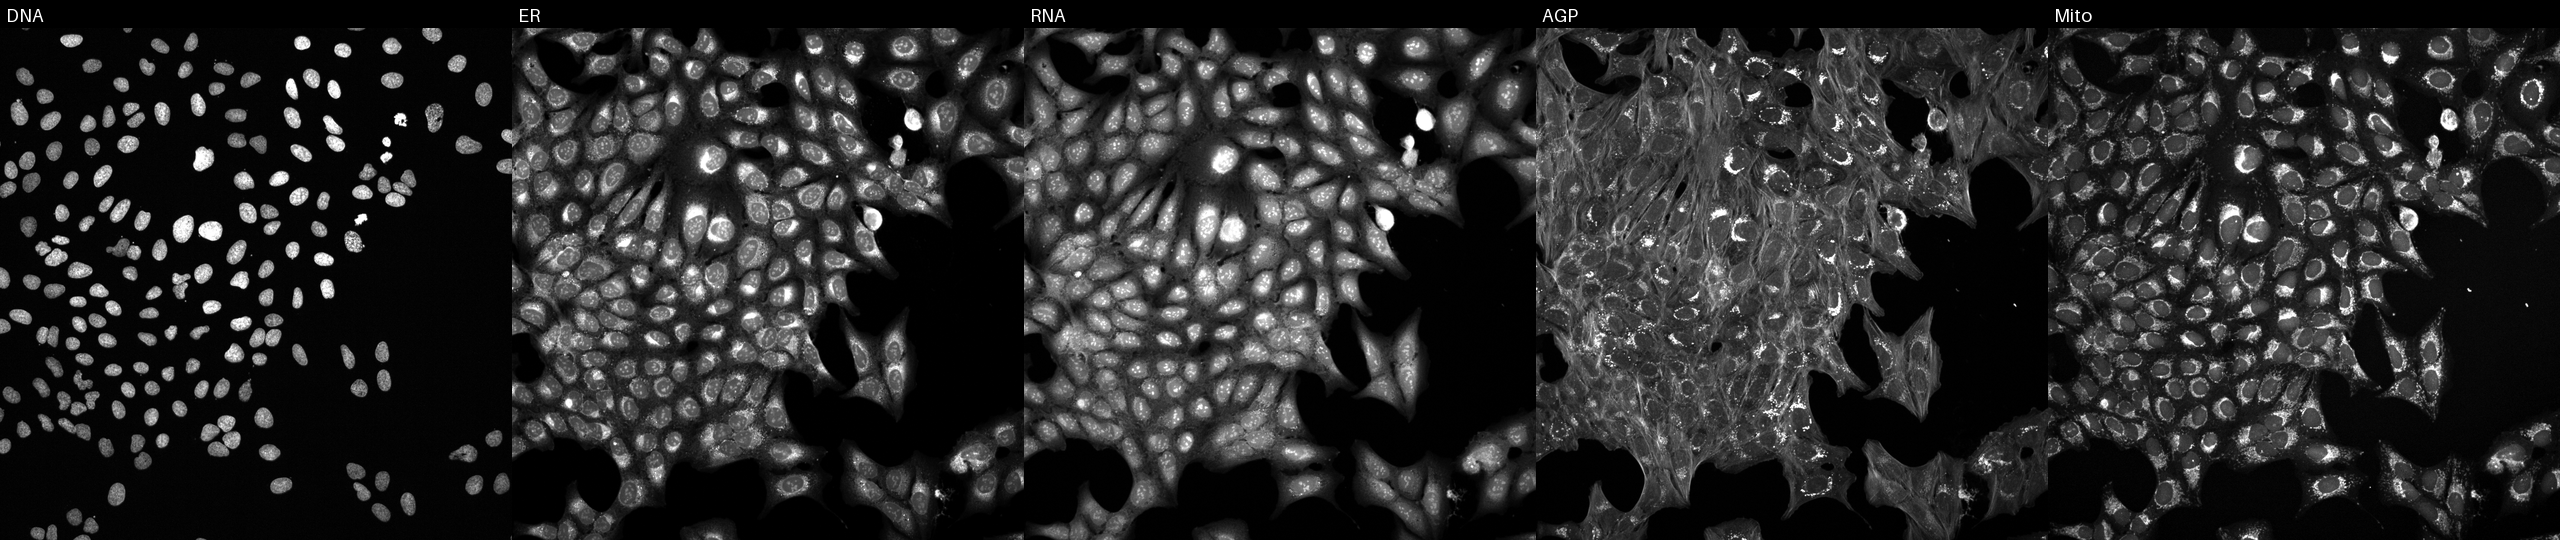
Channels (left→right): DNA, ER, RNA, AGP, and Mito. U2OS osteosarcoma cells exposed to a small-molecule compound. Cell Painting assay, JUMP-CP dataset.